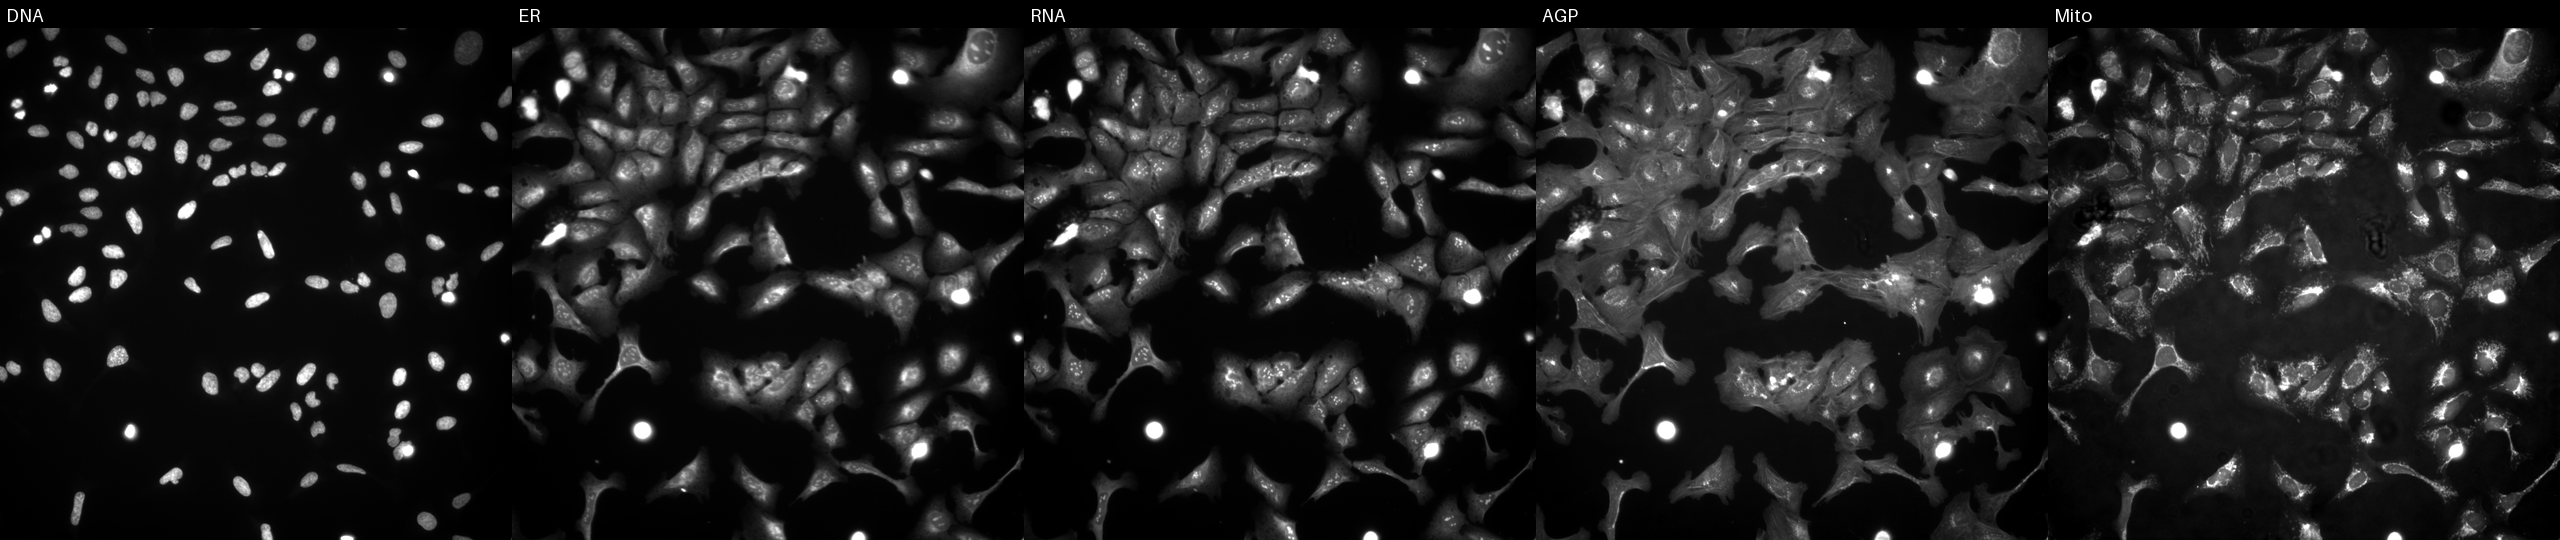
From left to right: DNA (nuclei); ER (endoplasmic reticulum); RNA (nucleoli and cytoplasmic RNA); AGP (actin cytoskeleton, Golgi, and plasma membrane); Mito (mitochondria). U2OS osteosarcoma cells overexpressing RAB39B via ORF transduction (JUMP id JCP2022_904411). Cell Painting assay, JUMP-CP dataset. Source 4, plate BR00123509, well H12.